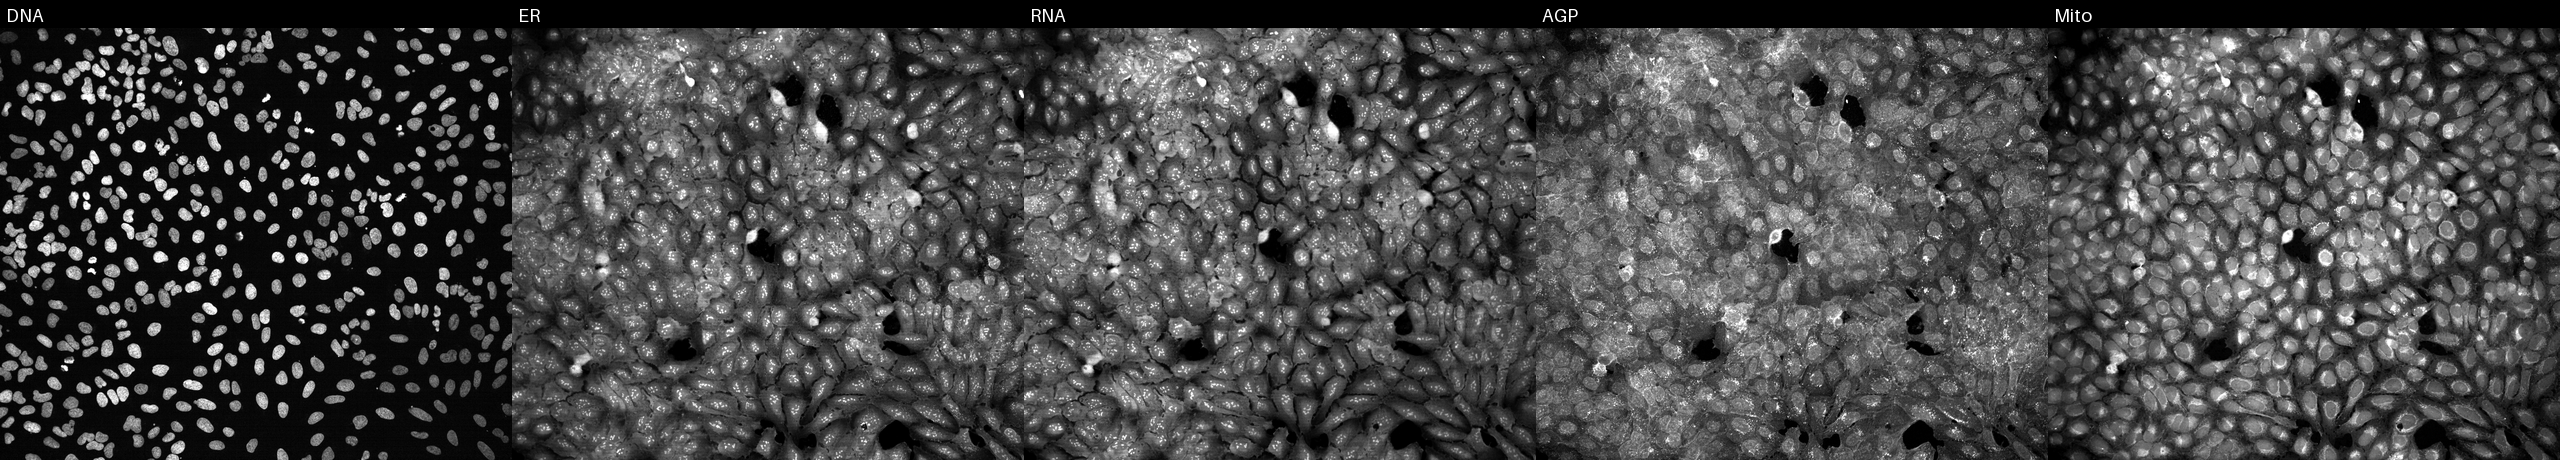
U2OS cells, Cell Painting assay, CRISPR-edited to disrupt CHST3 (JUMP id JCP2022_801334). Channels (left→right): DNA, ER, RNA, AGP, and Mito. Each panel is percentile-stretched 16-bit fluorescence. Source 13, plate CP-CC9-R1-01, well D18.